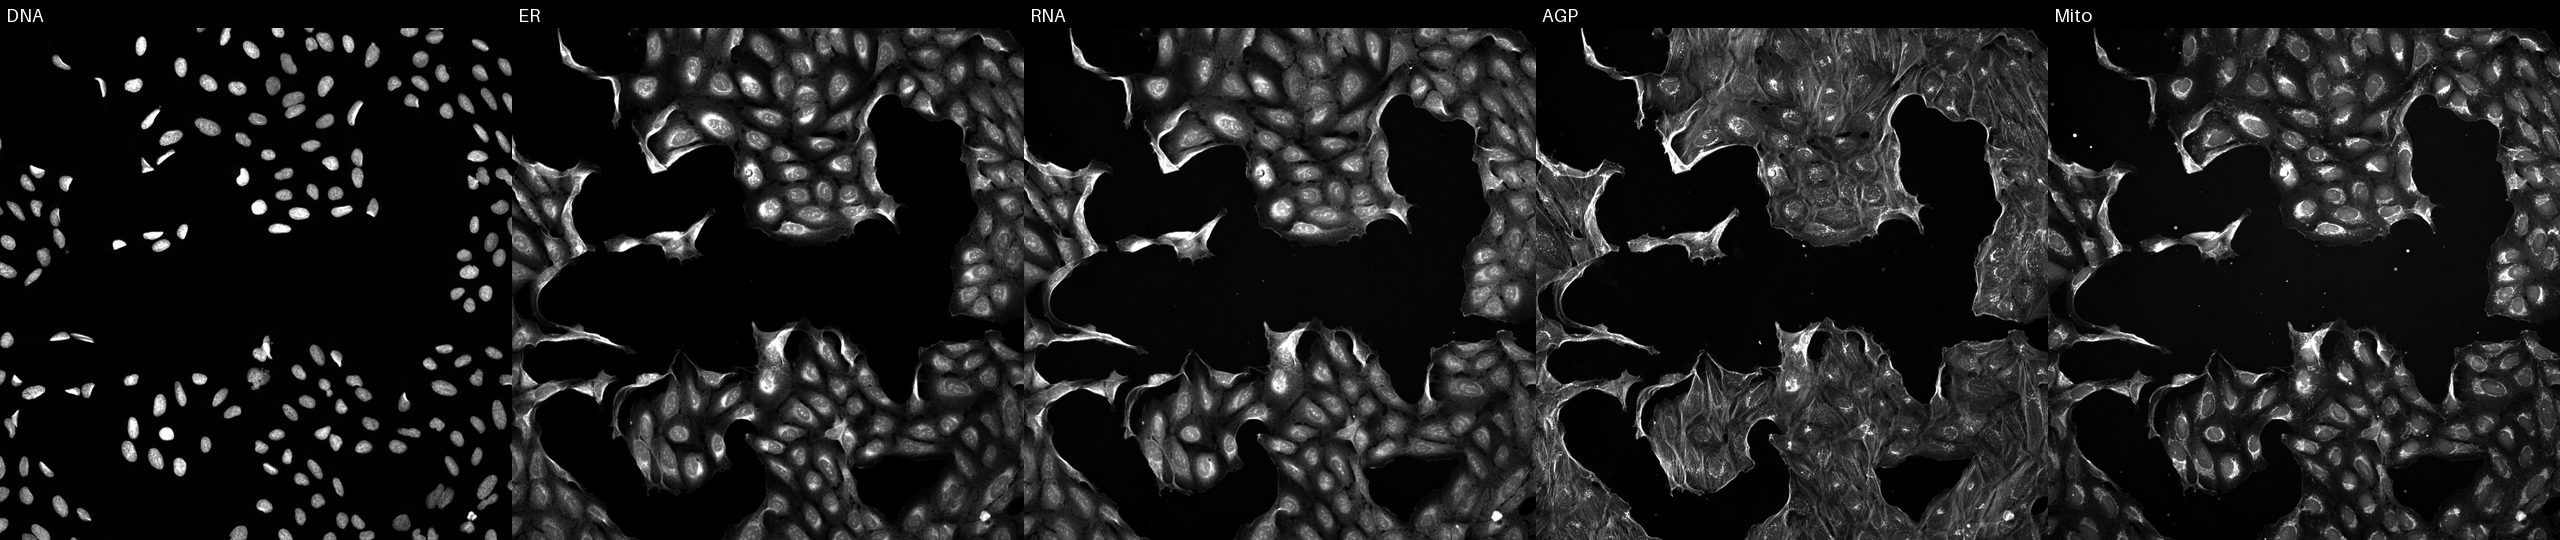
U2OS cells, Cell Painting assay, exposed to DMSO alone as a negative control (JUMP id JCP2022_033924). The five panels, left to right, show DNA (nuclei); ER (endoplasmic reticulum); RNA (nucleoli and cytoplasmic RNA); AGP (actin cytoskeleton, Golgi, and plasma membrane); Mito (mitochondria). Each panel is percentile-stretched 16-bit fluorescence.